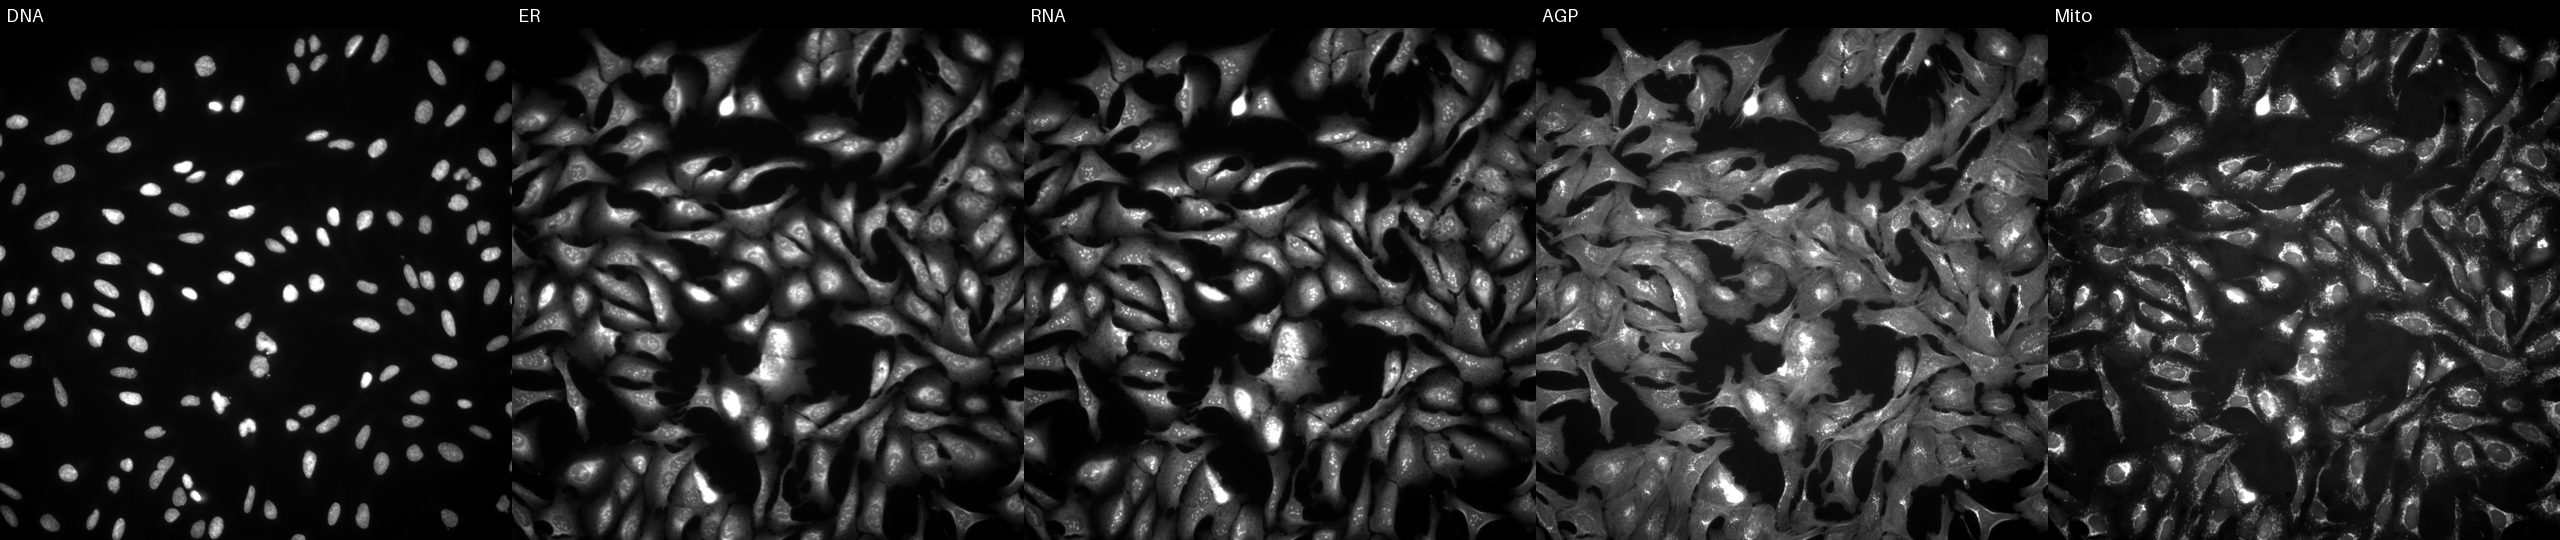
JUMP Cell Painting — ORF plate. U2OS cells transduced with an ORF construct for SFTPA2. Channels (left→right): DNA (nuclei); ER (endoplasmic reticulum); RNA (nucleoli and cytoplasmic RNA); AGP (actin cytoskeleton, Golgi, and plasma membrane); Mito (mitochondria).